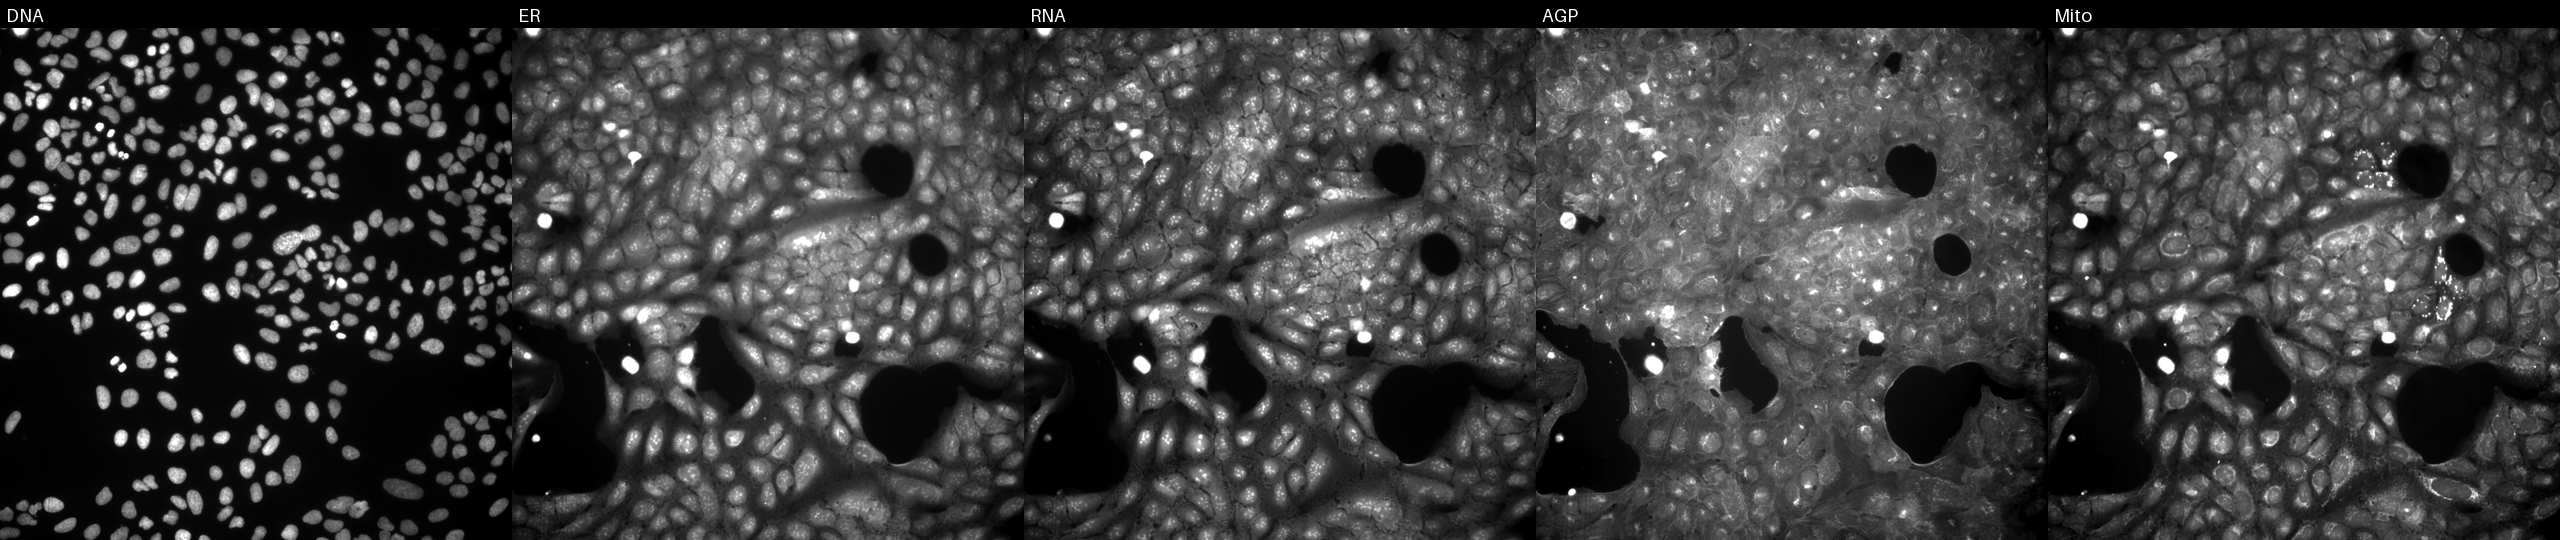
High-content fluorescence microscopy (Cell Painting). Cell line: U2OS. Perturbation: exposed to a small-molecule compound (InChIKey VDUYGFTYAXNXLA-UHFFFAOYSA-N) [SMILES: CCC1=NN(C(=O)Cc2ccc([N+](=O)[O-])cc2)C(O)(c2ccc(Br)cc2)C1] (JUMP id JCP2022_093330). From left to right: DNA, ER, RNA, AGP, and Mito.